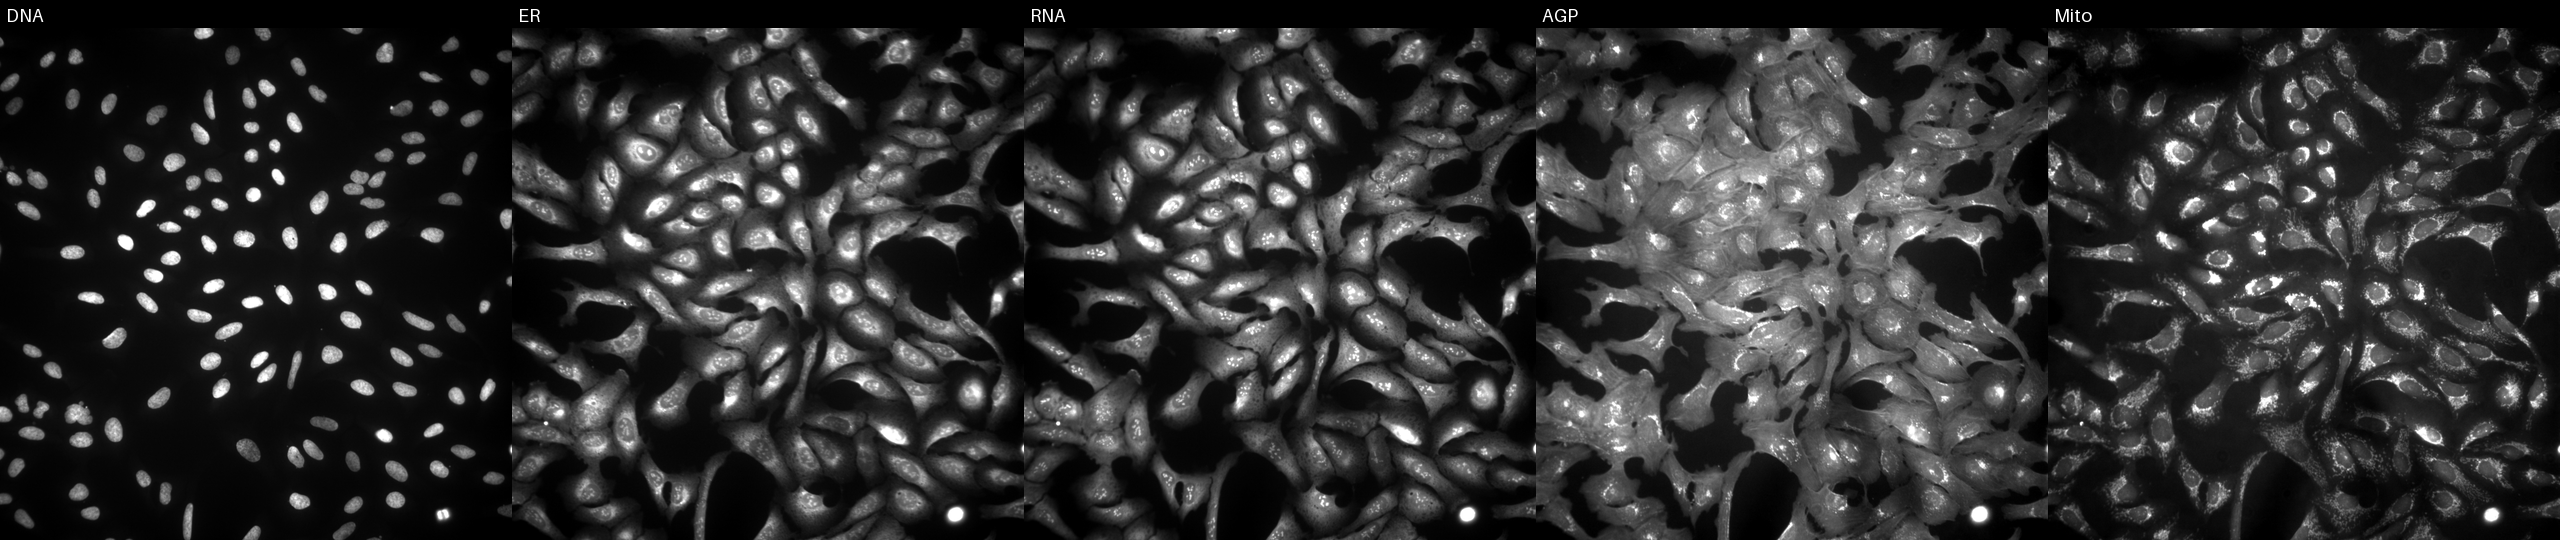
JUMP Cell Painting — ORF plate. U2OS cells transduced with an ORF construct for IGHG1 (JUMP id JCP2022_914464). From left to right: DNA, ER, RNA, AGP, and Mito. Source 4, plate BR00123506, well K21.